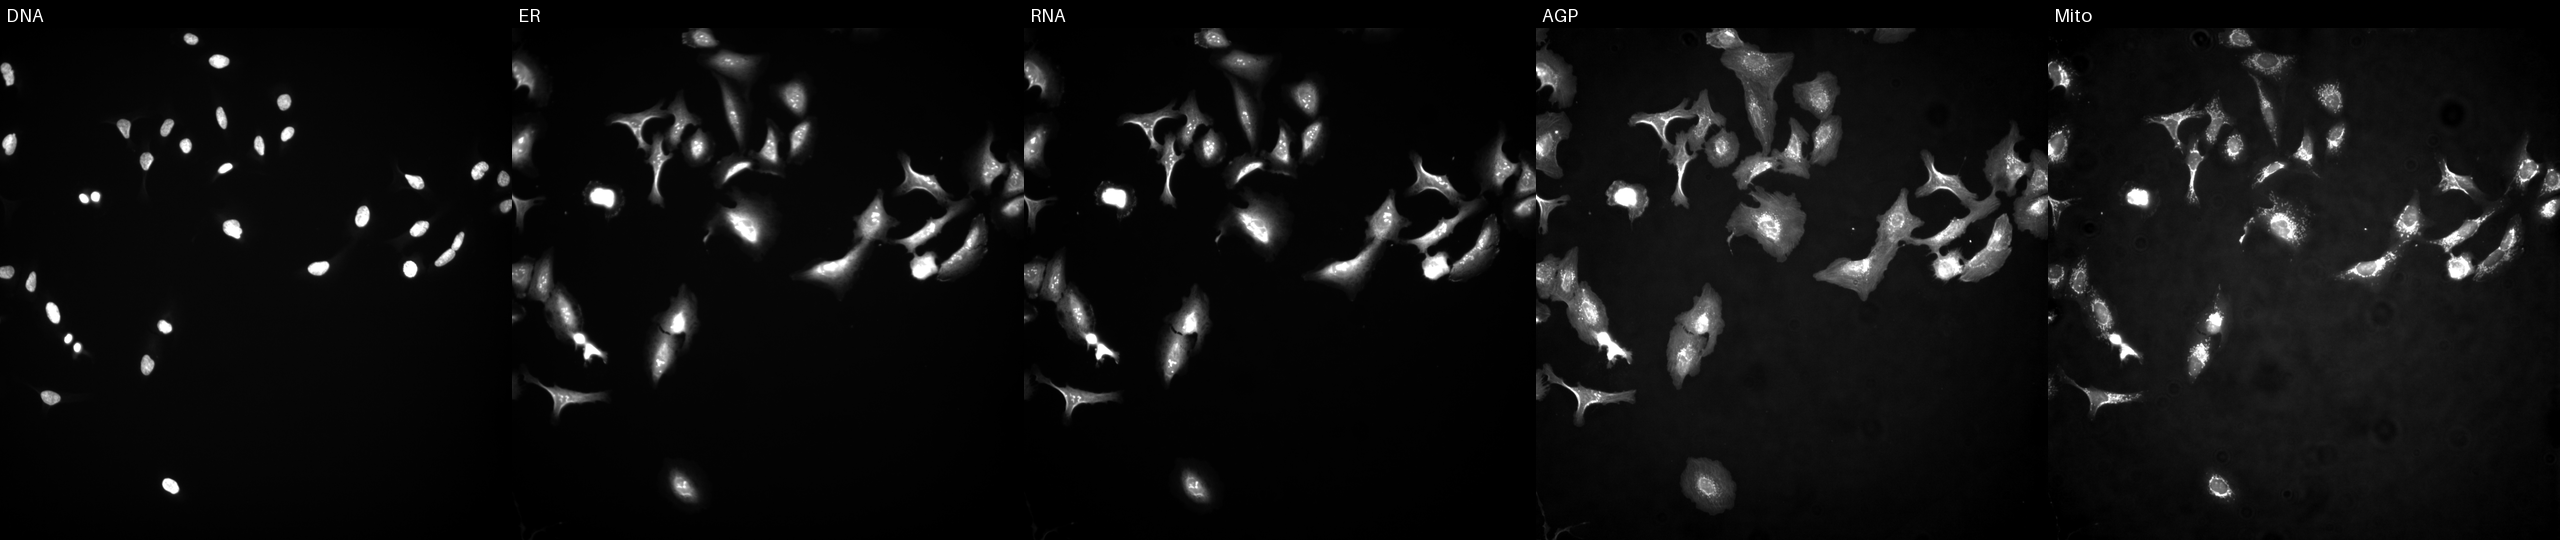
U2OS cells, Cell Painting assay, transduced with an ORF construct for CHD1. Panels show, left to right, Hoechst 33342, concanavalin A, SYTO 14, phalloidin and WGA, MitoTracker. Each panel is percentile-stretched 16-bit fluorescence.